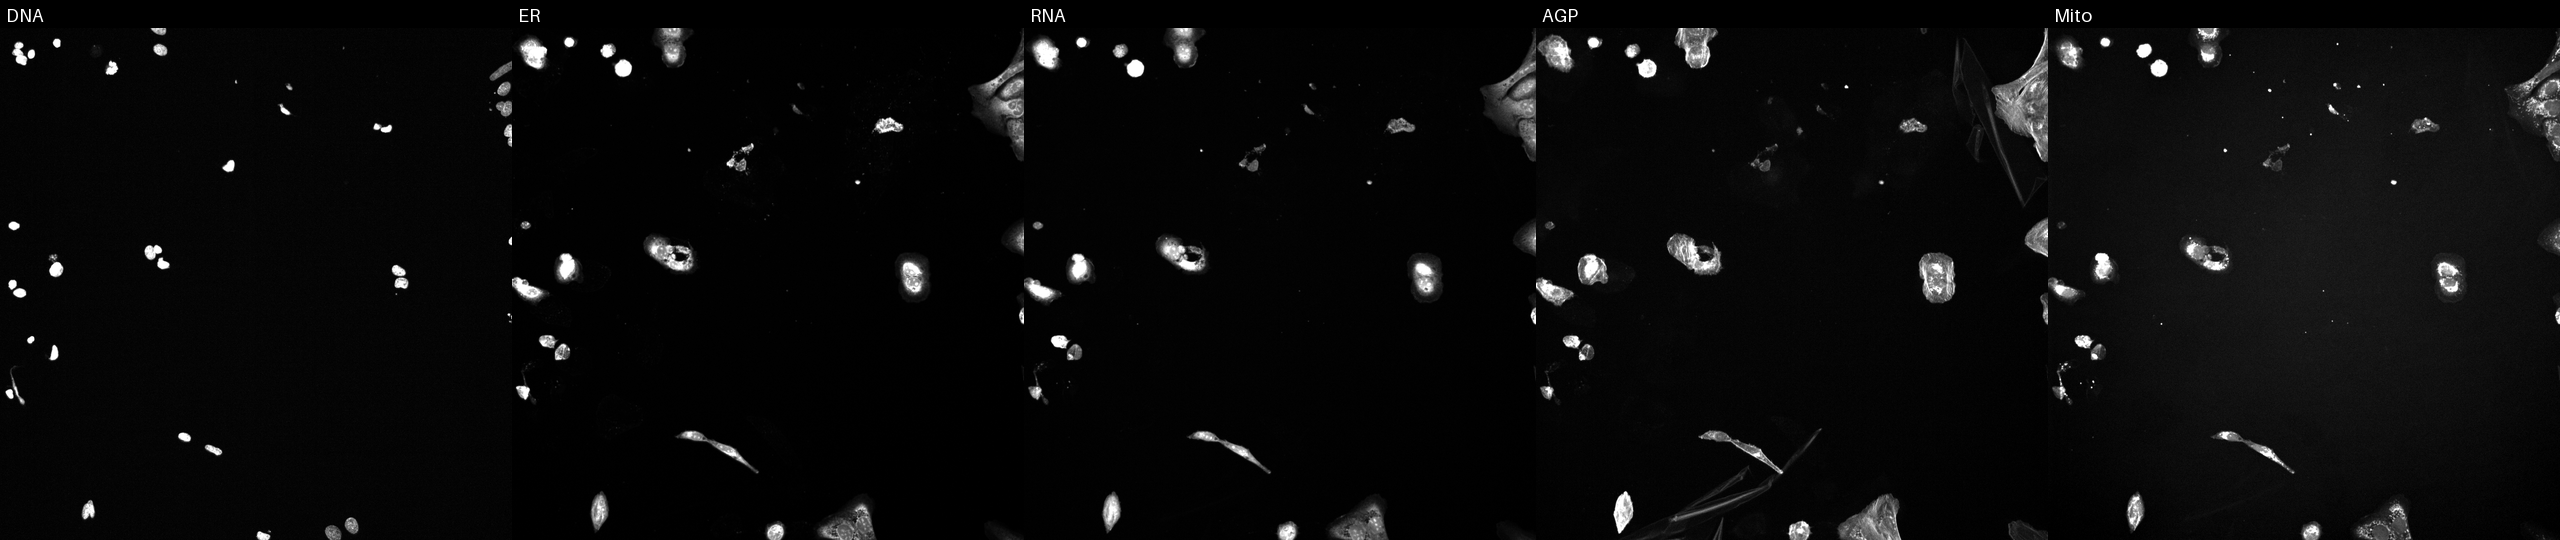
U2OS cells, Cell Painting assay, treated with a small-molecule compound (InChIKey SCELLOWTHJGVIC-UHFFFAOYSA-N). Channels (left→right): DNA, ER, RNA, AGP, and Mito. Each panel is percentile-stretched 16-bit fluorescence.